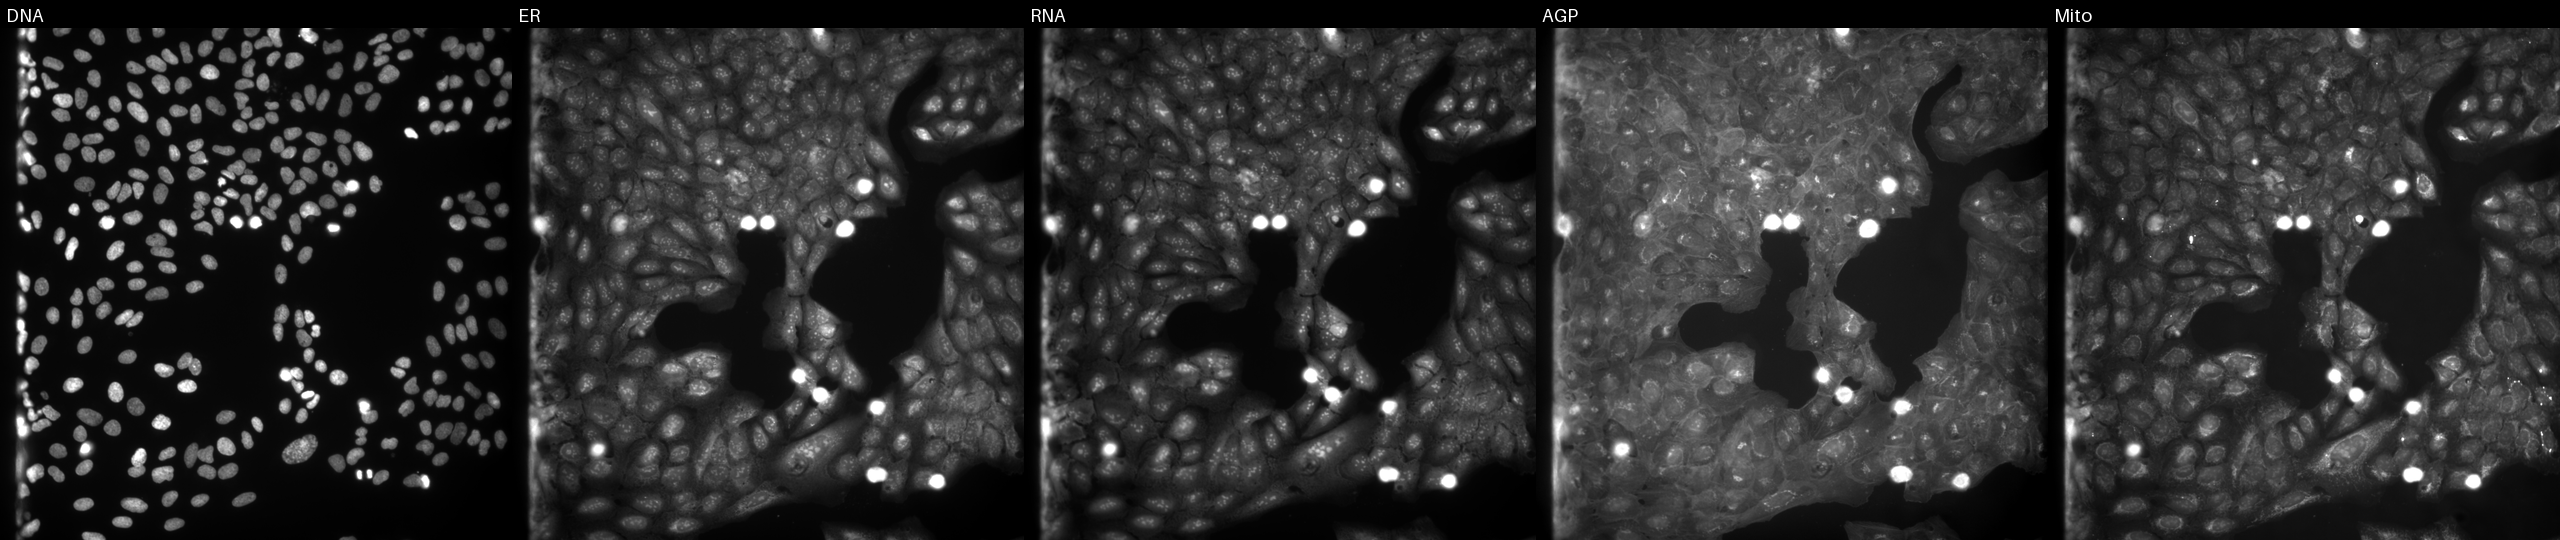
High-content fluorescence microscopy (Cell Painting). Cell line: U2OS. Perturbation: perturbed with a small-molecule compound (InChIKey OSYKBLACRGDFLM-UHFFFAOYSA-N) [SMILES: O=C(Cc1ccccc1)NNC(=O)Nc1ccc(Cl)c(Cl)c1] (JUMP id JCP2022_065928). From left to right: Hoechst 33342, concanavalin A, SYTO 14, phalloidin and WGA, MitoTracker. Source 9, plate GR00003381, well G10.